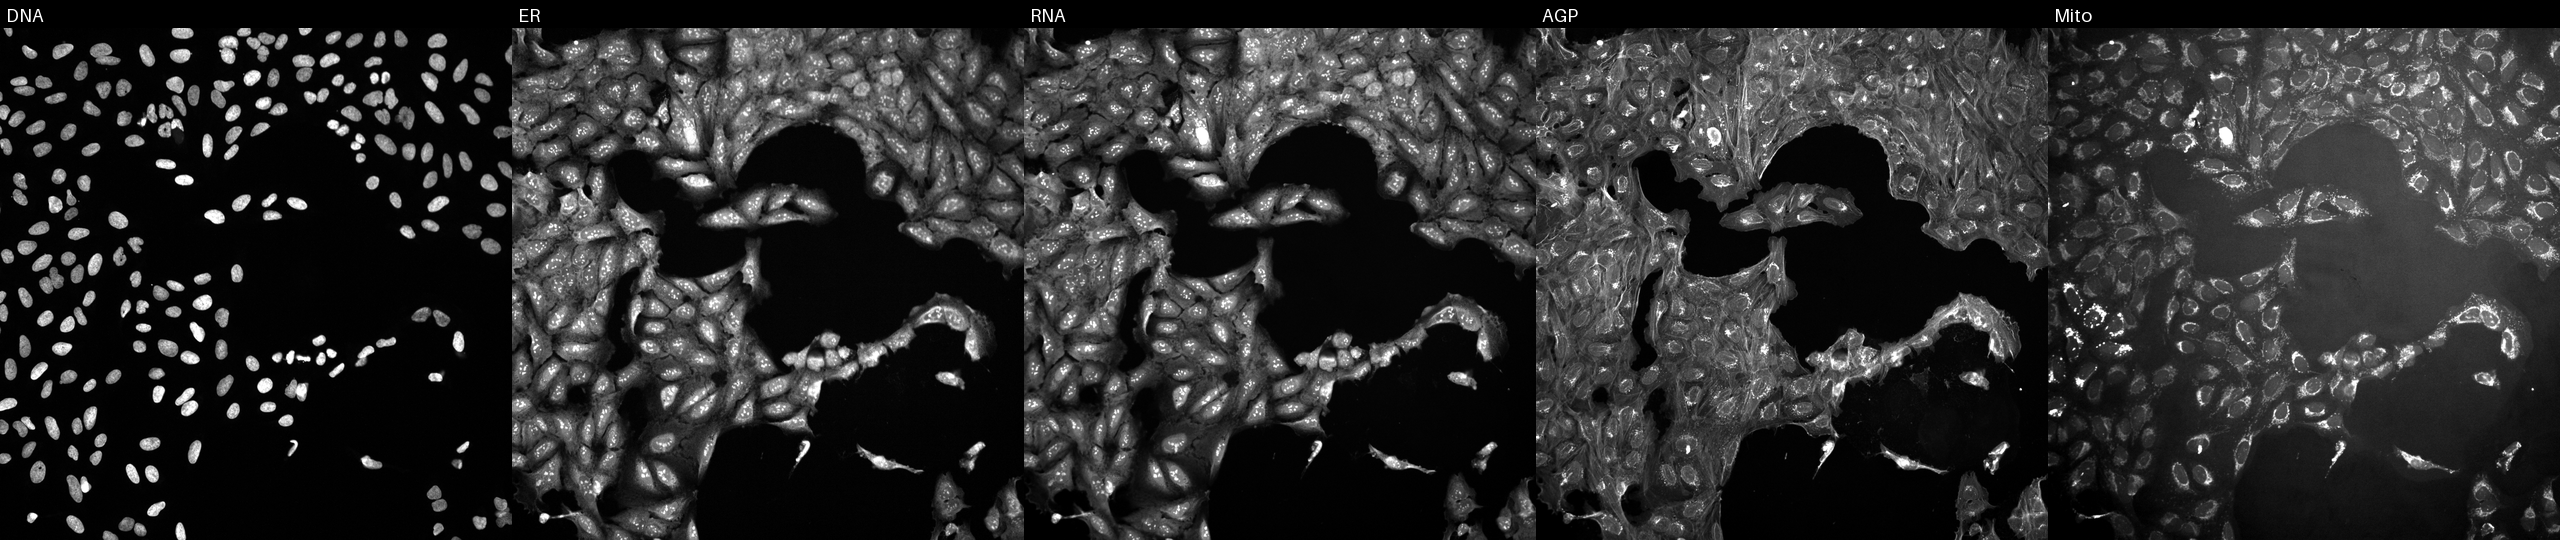
U2OS cells, Cell Painting assay, treated with a small-molecule compound (InChIKey WSBMXMVJARVHFV-UHFFFAOYSA-N) (JUMP id JCP2022_100817). Panels show, left to right, Hoechst 33342, concanavalin A, SYTO 14, phalloidin and WGA, MitoTracker. Each panel is percentile-stretched 16-bit fluorescence. Source 10, plate Dest210531-152149, well B09.